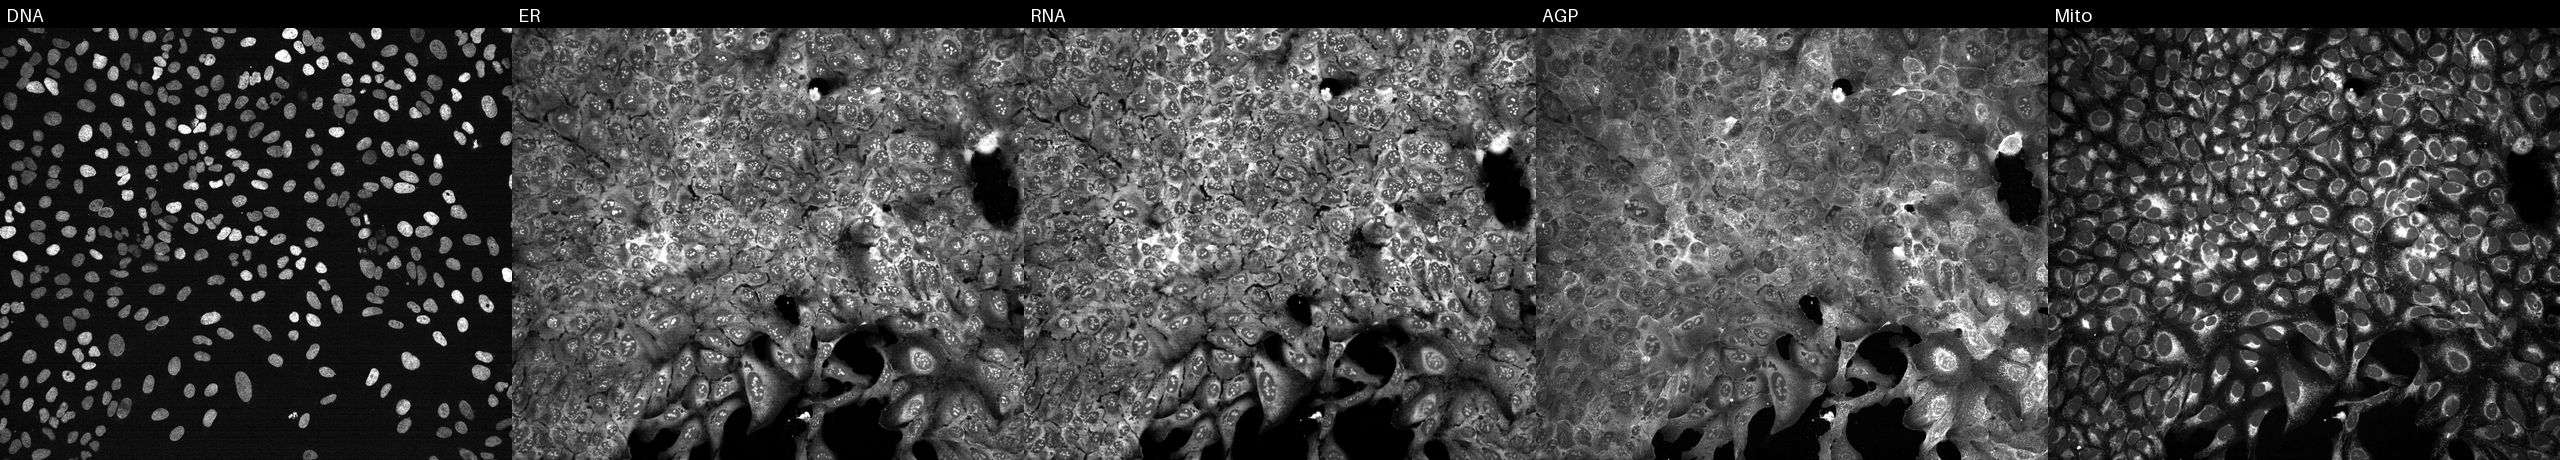
JUMP Cell Painting — CRISPR plate. U2OS cells CRISPR-edited to disrupt MCM5. Panels show, left to right, DNA (nuclei); ER (endoplasmic reticulum); RNA (nucleoli and cytoplasmic RNA); AGP (actin cytoskeleton, Golgi, and plasma membrane); Mito (mitochondria).